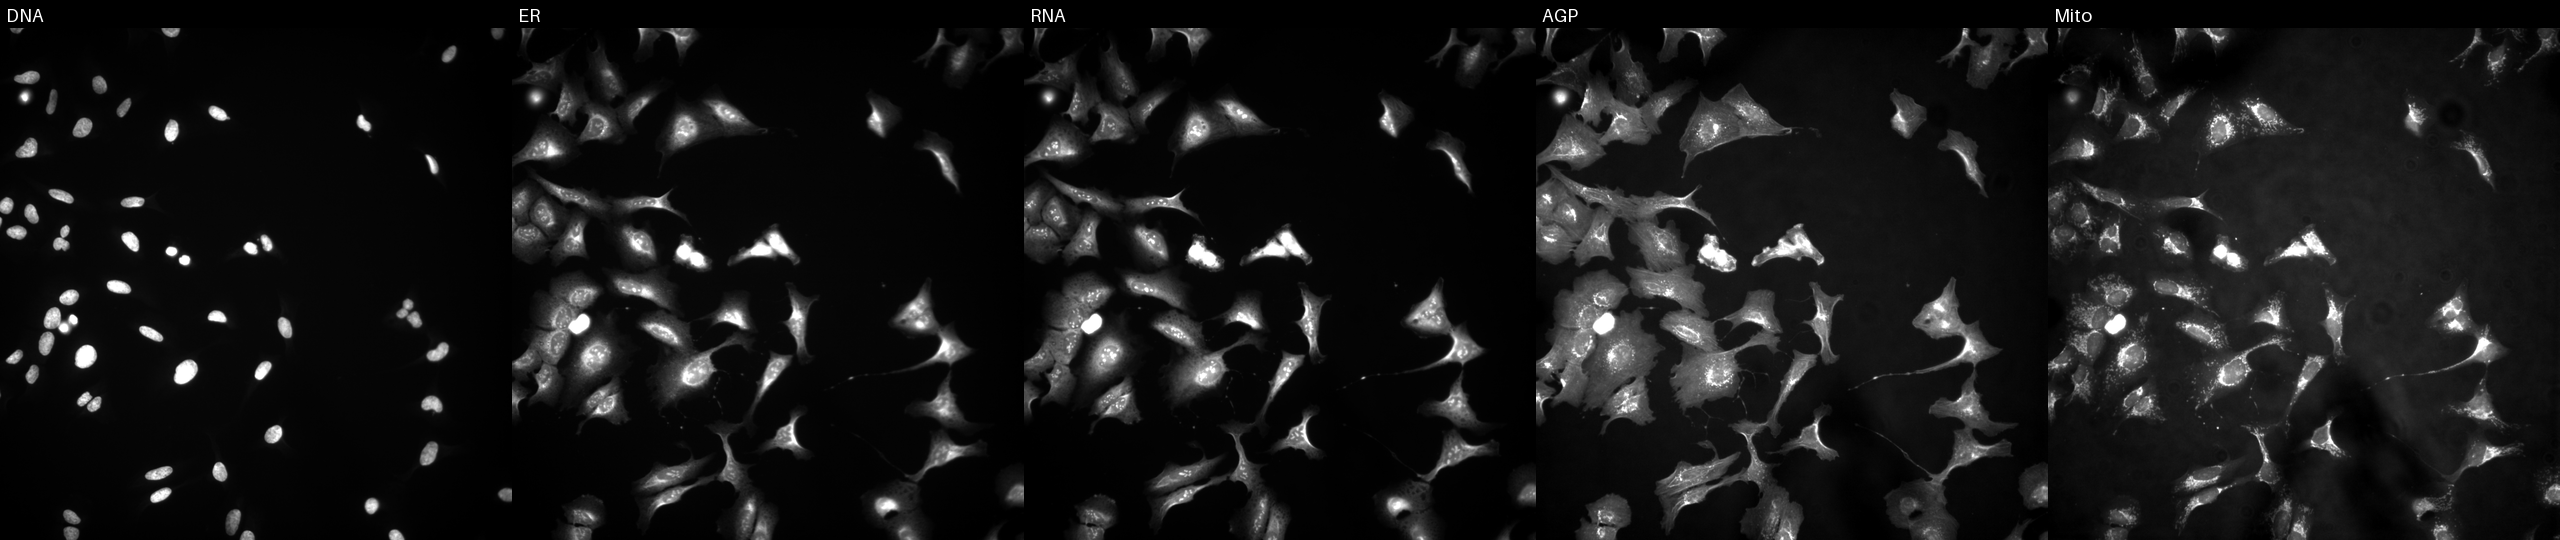
This image strip shows the five Cell Painting channels for a single field of U2OS cells with ARF1 overexpressed (ORF) (JUMP id JCP2022_900087). The five panels, left to right, show DNA (nuclei); ER (endoplasmic reticulum); RNA (nucleoli and cytoplasmic RNA); AGP (actin cytoskeleton, Golgi, and plasma membrane); Mito (mitochondria).